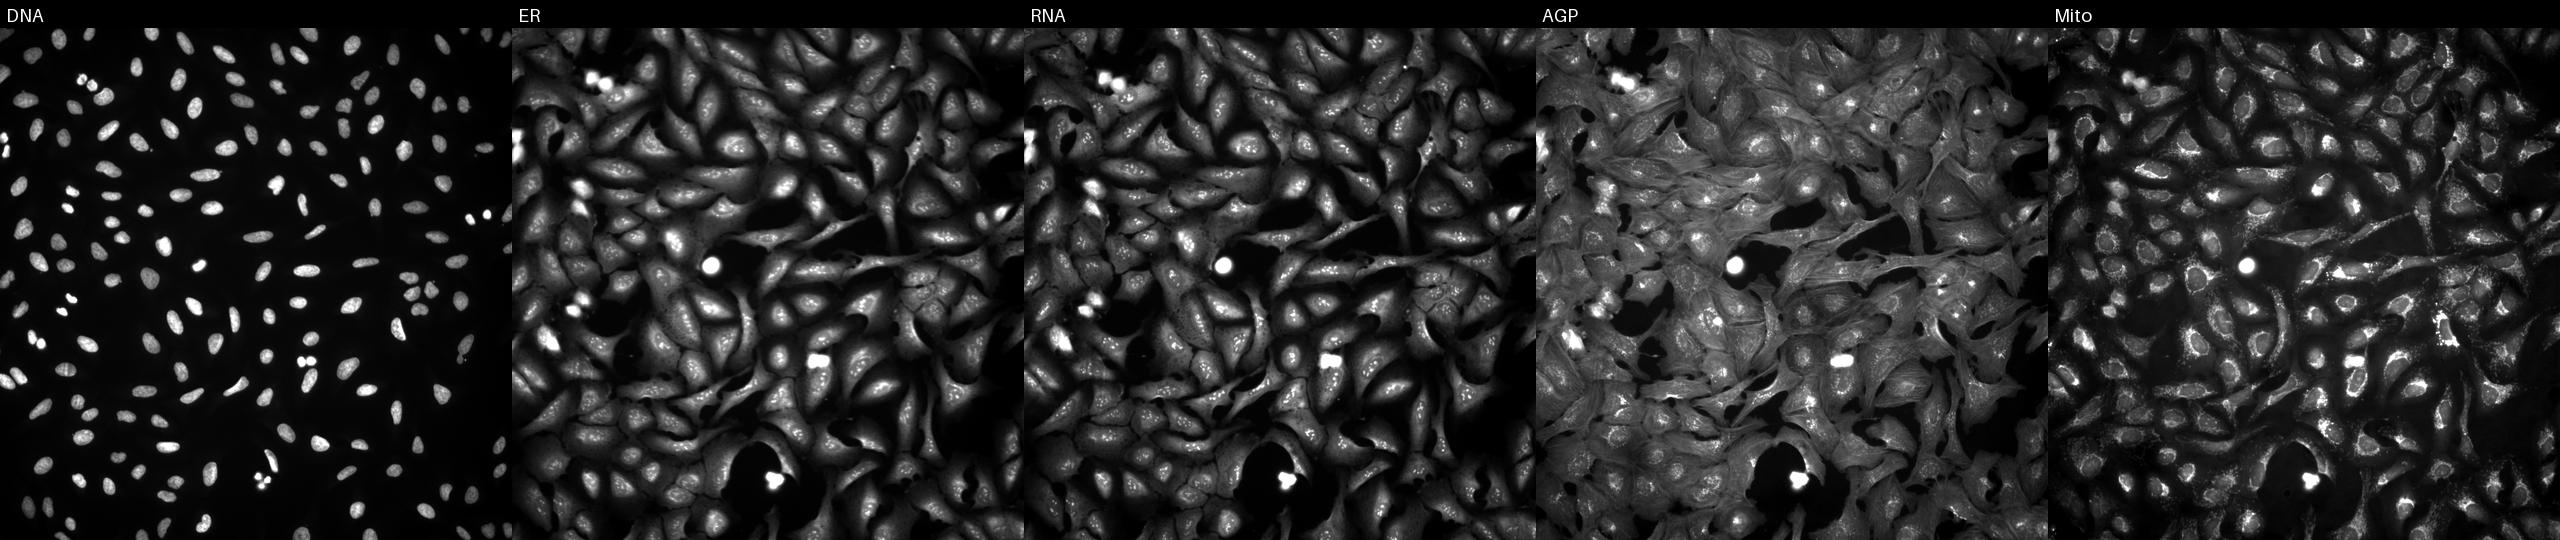
High-content fluorescence microscopy (Cell Painting). Cell line: U2OS. Perturbation: overexpressing KRT8 via ORF transduction (JUMP id JCP2022_912056). From left to right: DNA, ER, RNA, AGP, and Mito.